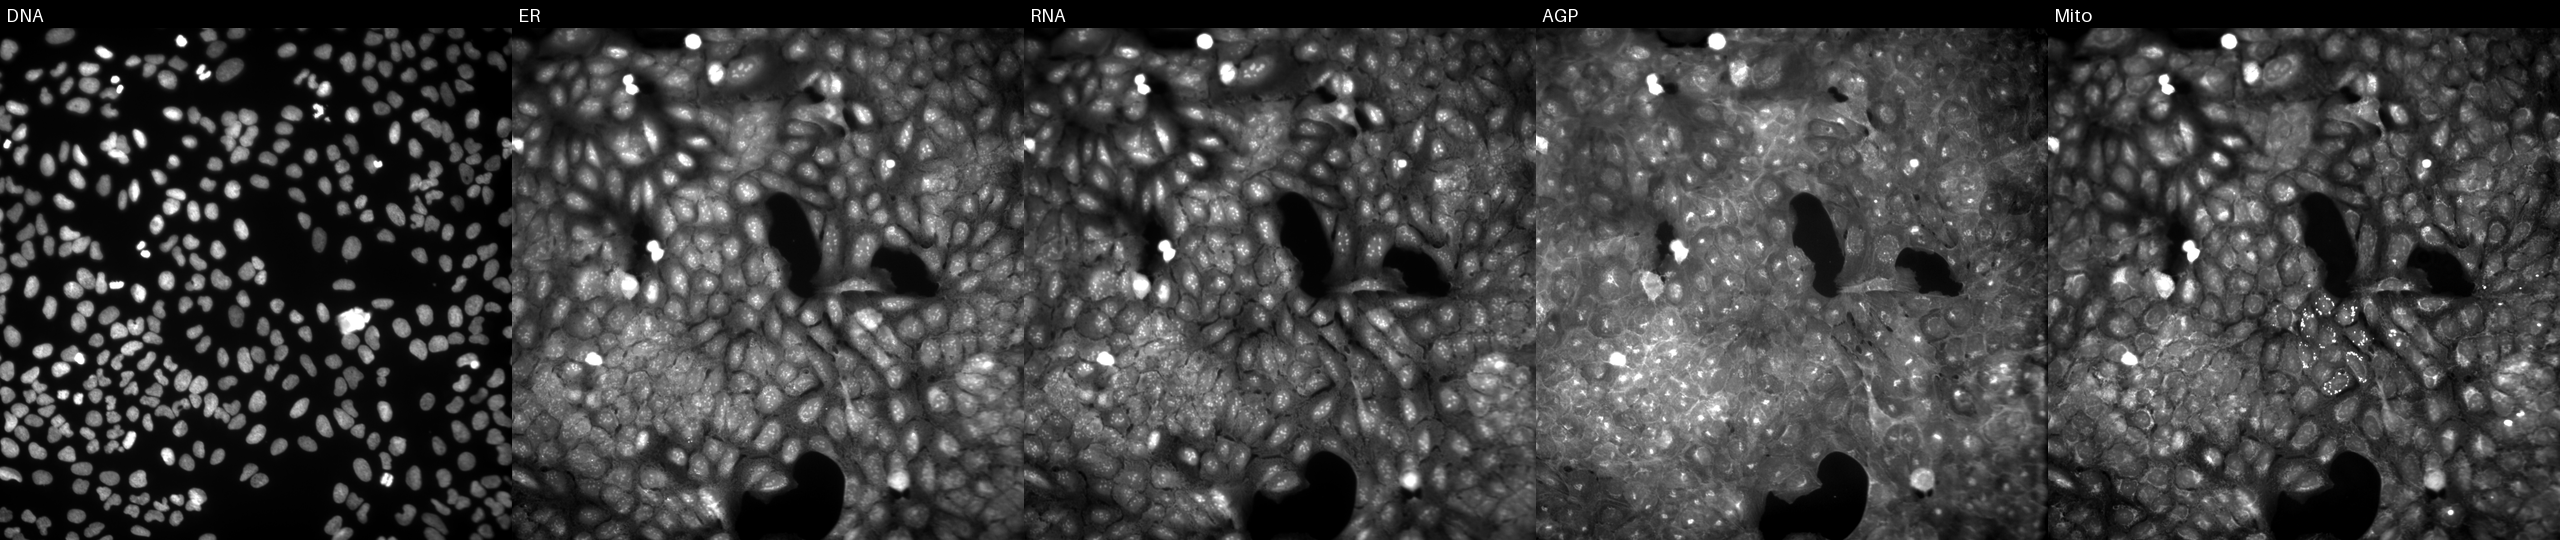
From left to right: DNA, ER, RNA, AGP, and Mito. U2OS osteosarcoma cells treated with a small-molecule compound (InChIKey IHDYBRFHBGJXHU-UHFFFAOYSA-N) (JUMP id JCP2022_035036). Cell Painting assay, JUMP-CP dataset. Source 9, plate GR00003382, well Z40.